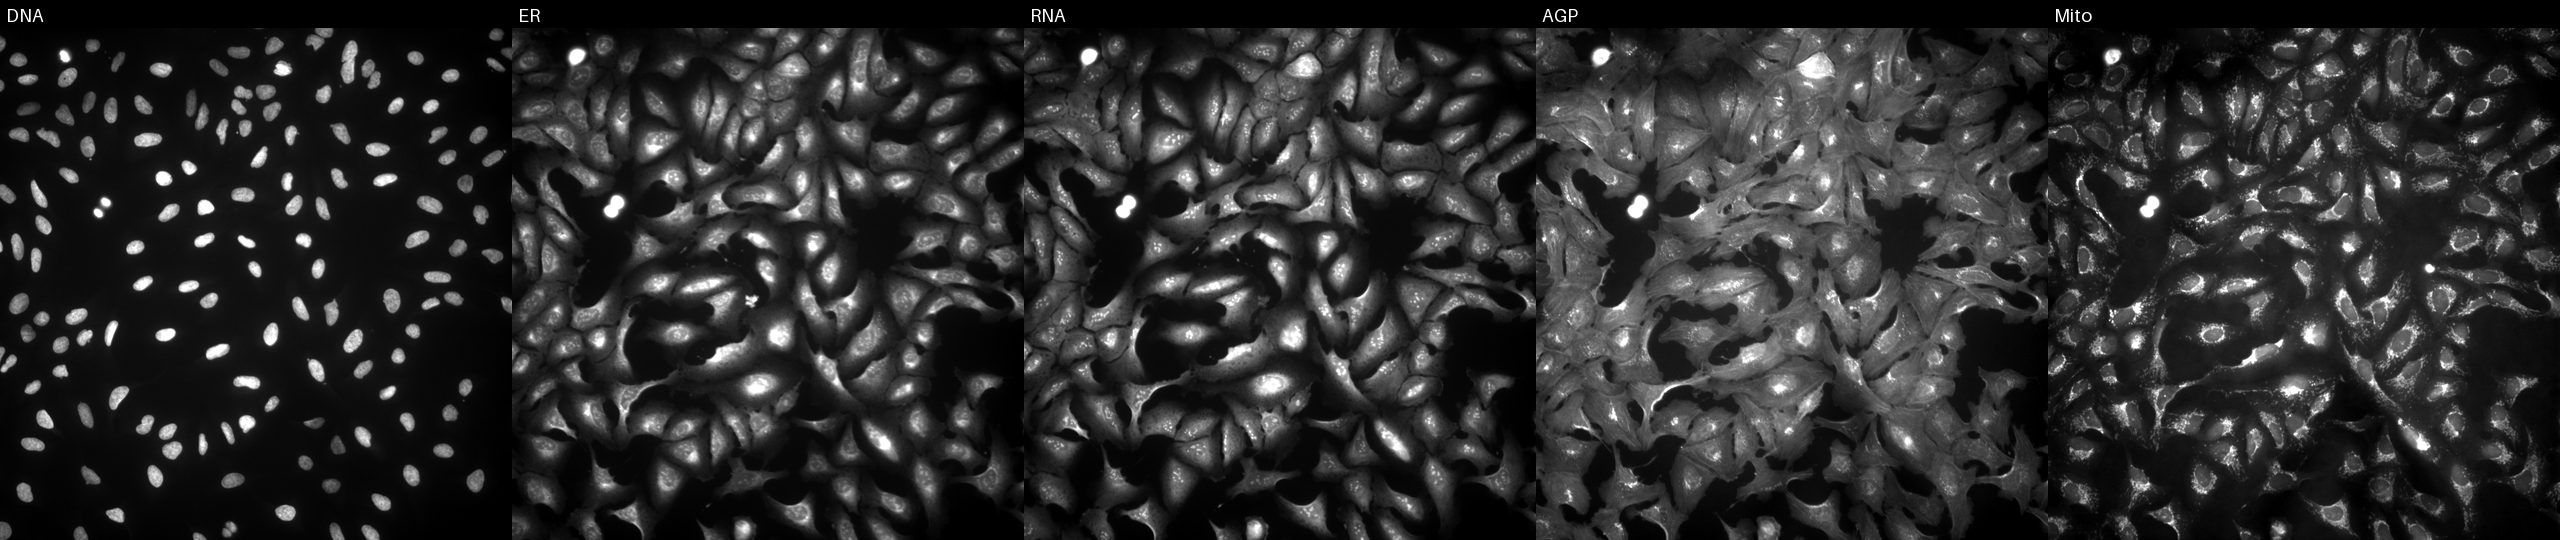
U2OS cells, Cell Painting assay, overexpressing BAAT via ORF transduction. Panels show, left to right, DNA, ER, RNA, AGP, and Mito. Each panel is percentile-stretched 16-bit fluorescence.